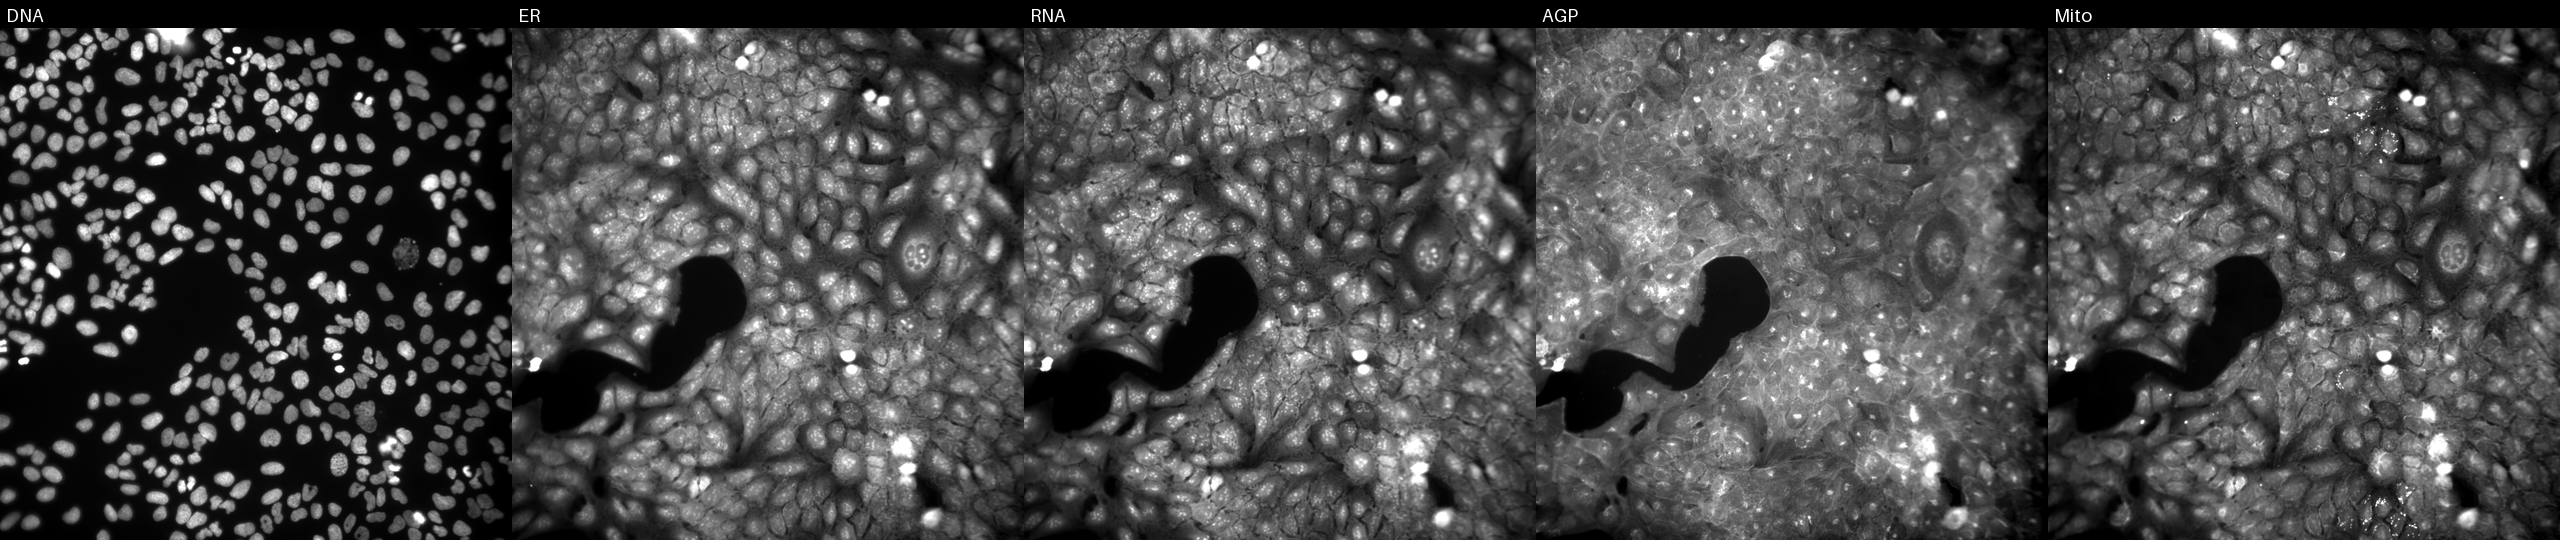
High-content fluorescence microscopy (Cell Painting). Cell line: U2OS. Perturbation: treated with DMSO vehicle only (negative control) (JUMP id JCP2022_033924). Channels (left→right): DNA (nuclei); ER (endoplasmic reticulum); RNA (nucleoli and cytoplasmic RNA); AGP (actin cytoskeleton, Golgi, and plasma membrane); Mito (mitochondria).